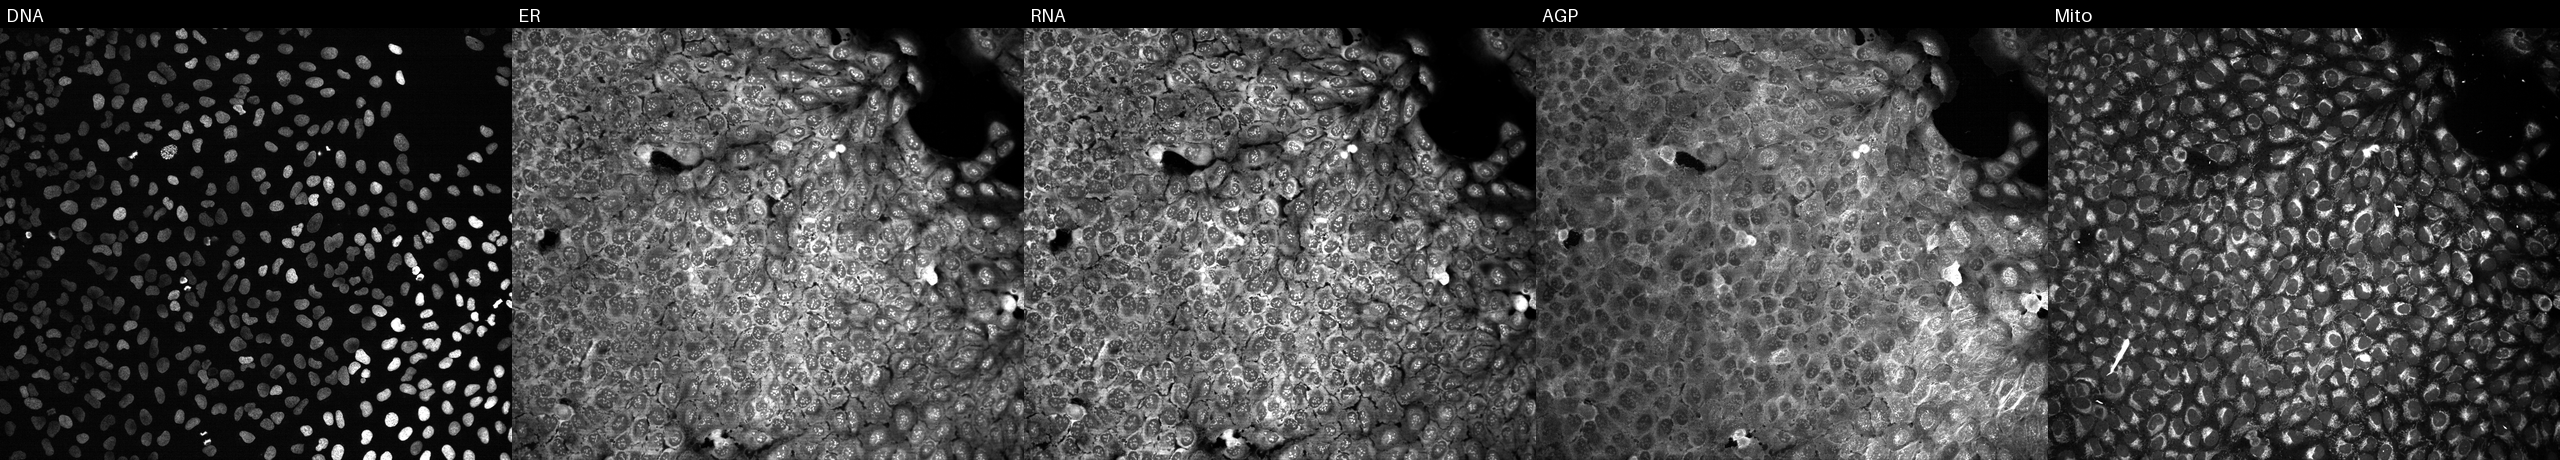
This image strip shows the five Cell Painting channels for a single field of U2OS cells with AGBL2 knocked out by CRISPR. From left to right: DNA, ER, RNA, AGP, and Mito.